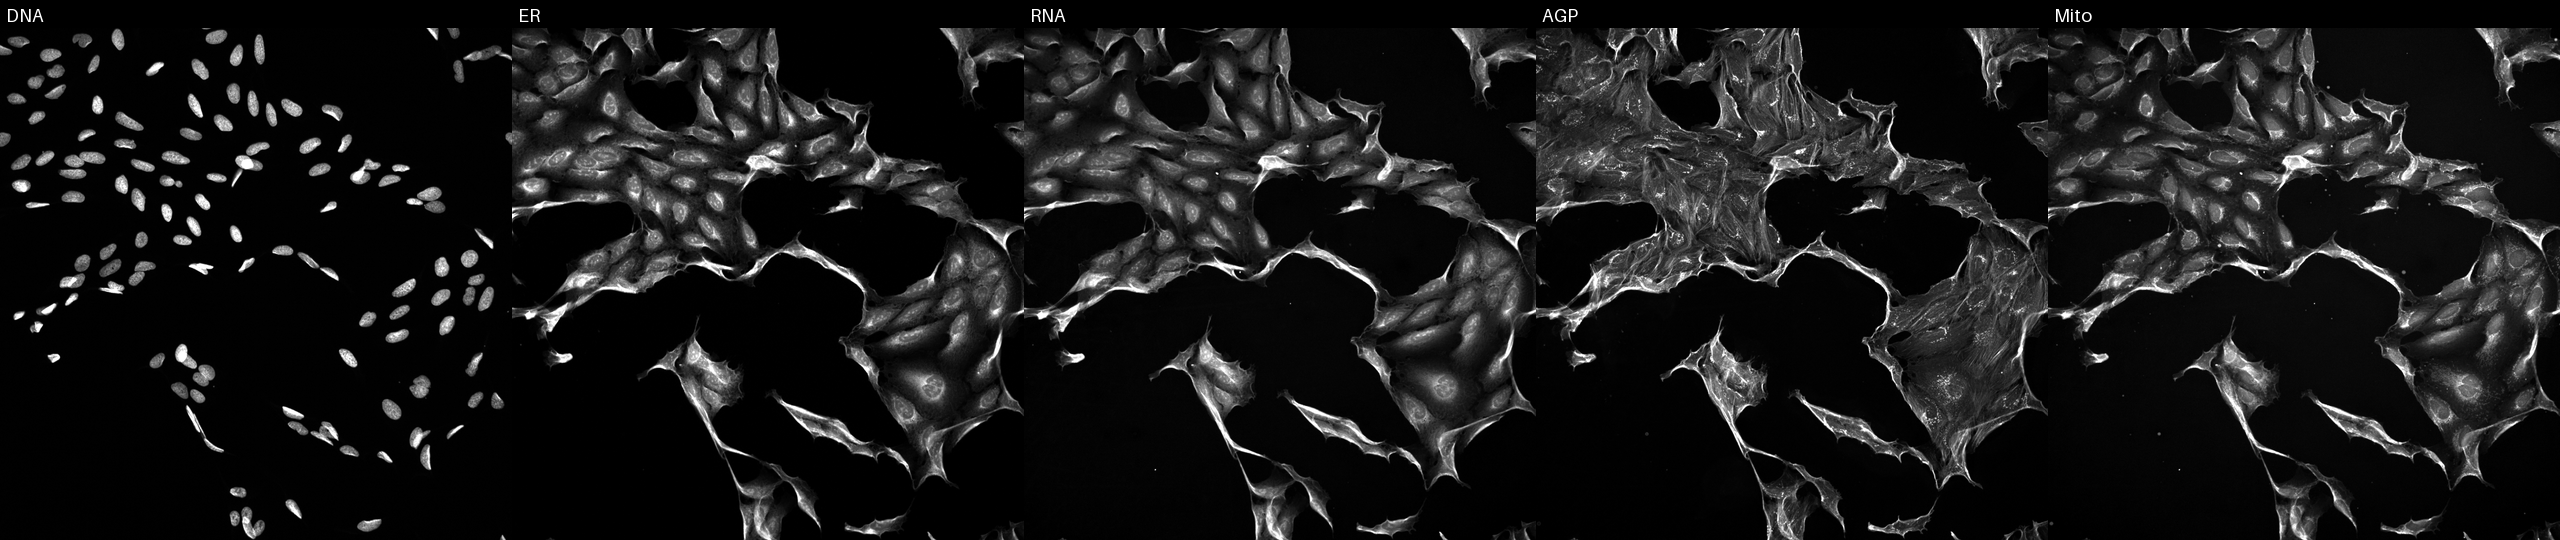
JUMP Cell Painting — TARGET2 plate. U2OS cells perturbed with a small-molecule compound (InChIKey FNHKPVJBJVTLMP-UHFFFAOYSA-N) (JUMP id JCP2022_021751). From left to right: Hoechst 33342, concanavalin A, SYTO 14, phalloidin and WGA, MitoTracker. Source 5, plate ACPJUM051, well M01.